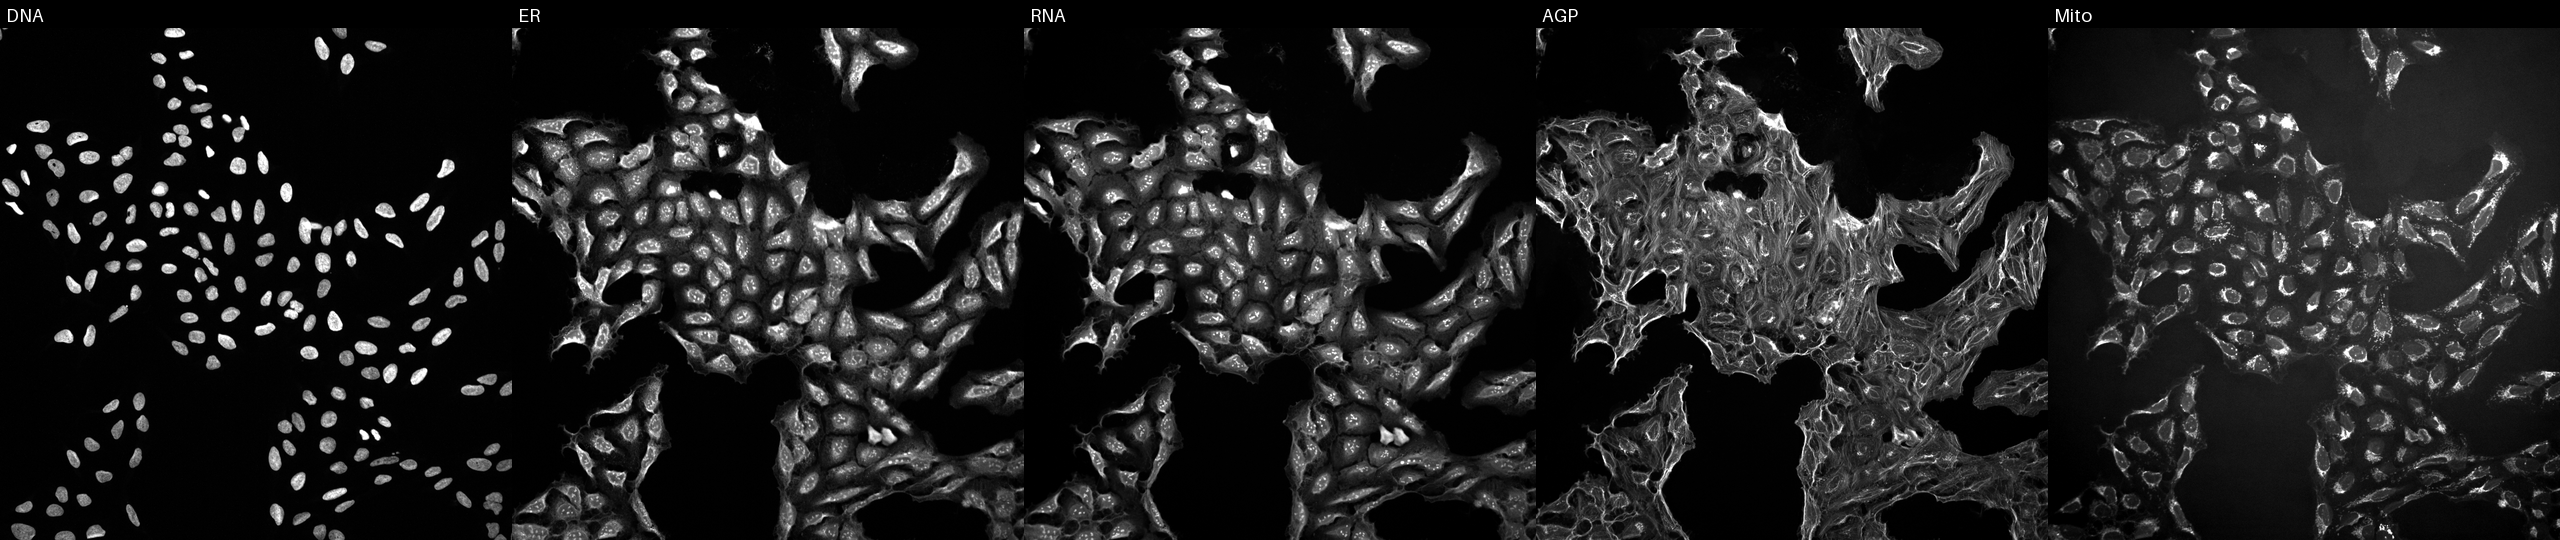
This image strip shows the five Cell Painting channels for a single field of U2OS cells exposed to a small-molecule compound (InChIKey LPEPZBJOKDYZAD-UHFFFAOYSA-N). Channels (left→right): DNA, ER, RNA, AGP, and Mito. Source 10, plate Dest210726-160150, well A08.